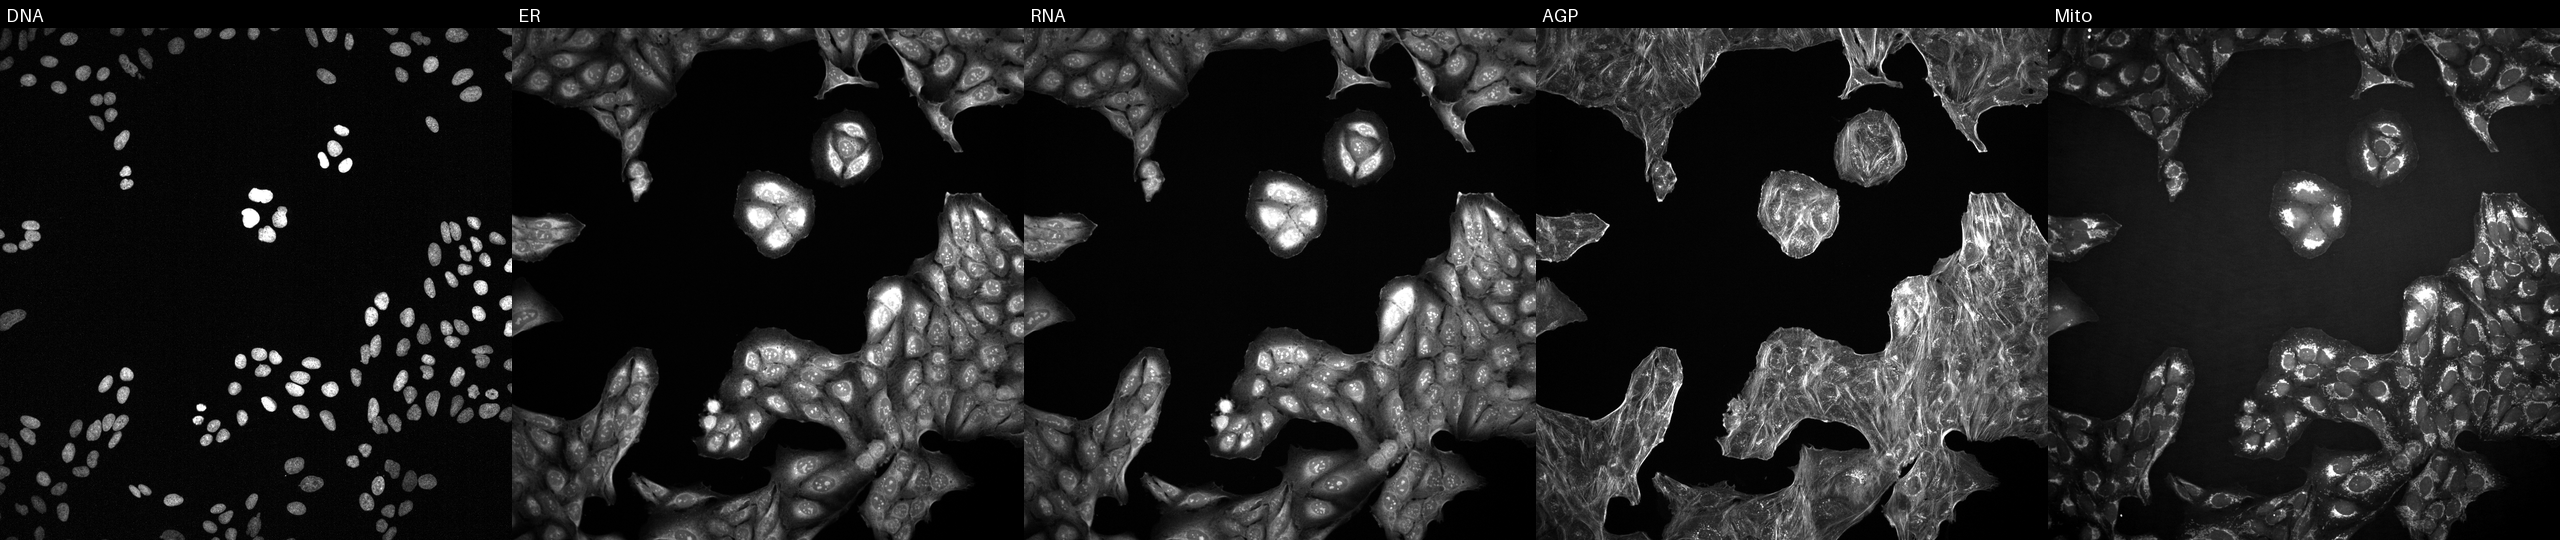
Five-channel Cell Painting image of U2OS cells treated with a small-molecule compound (InChIKey NEMHKCNXXRQYRF-UHFFFAOYSA-N) (JUMP id JCP2022_058461). Panels show, left to right, Hoechst 33342, concanavalin A, SYTO 14, phalloidin and WGA, MitoTracker.